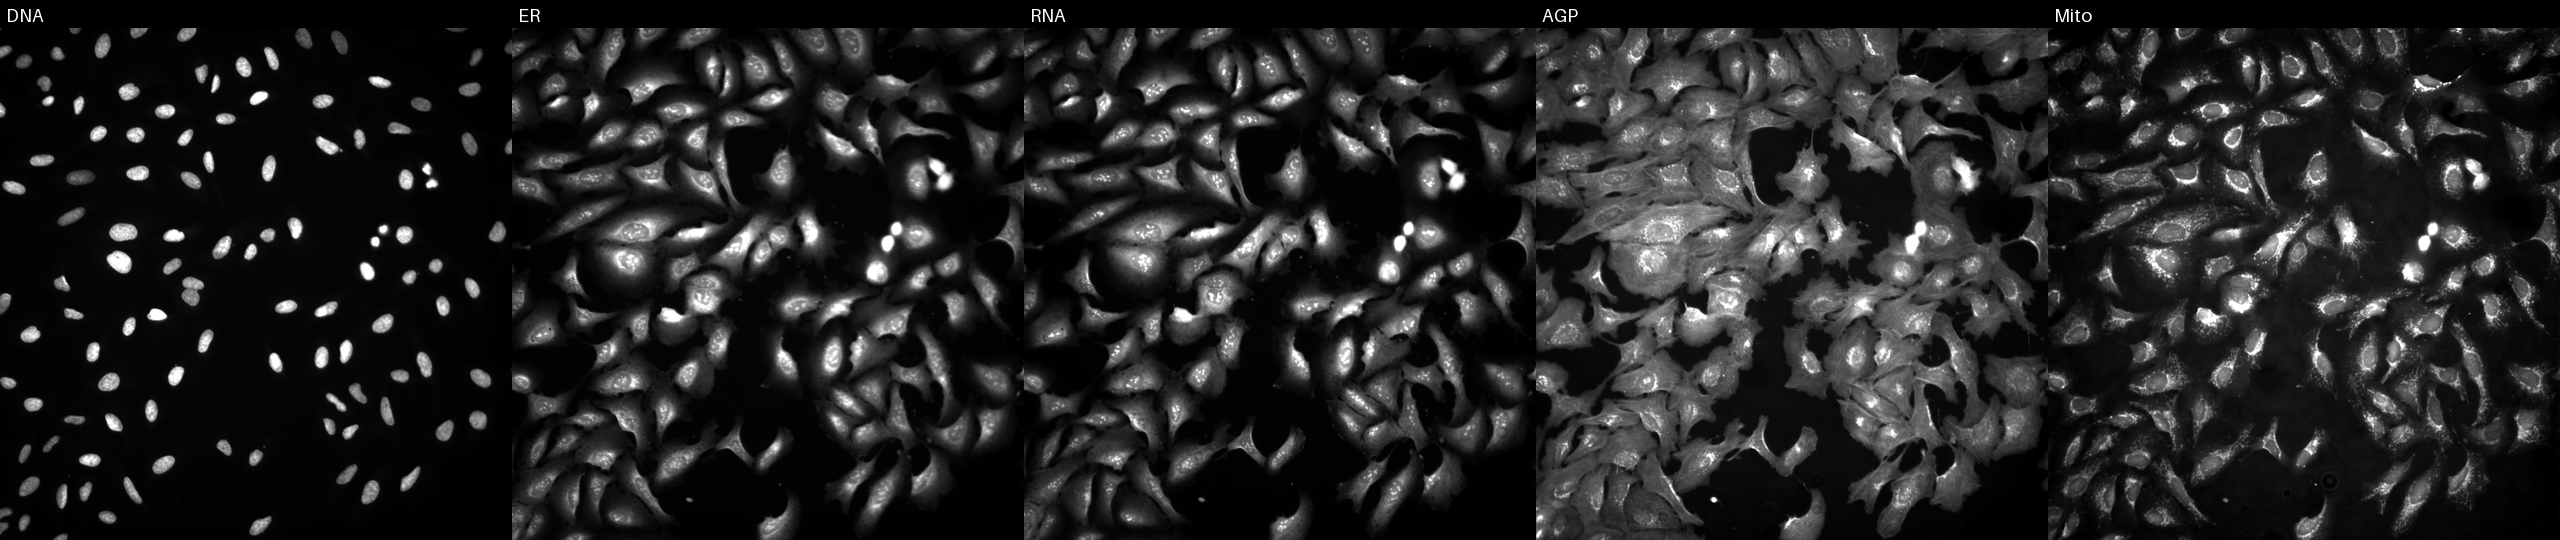
JUMP Cell Painting — ORF plate. U2OS cells with ADCK5 overexpressed (ORF) (JUMP id JCP2022_912484). Channels (left→right): Hoechst 33342, concanavalin A, SYTO 14, phalloidin and WGA, MitoTracker. Source 4, plate BR00123945, well H20.